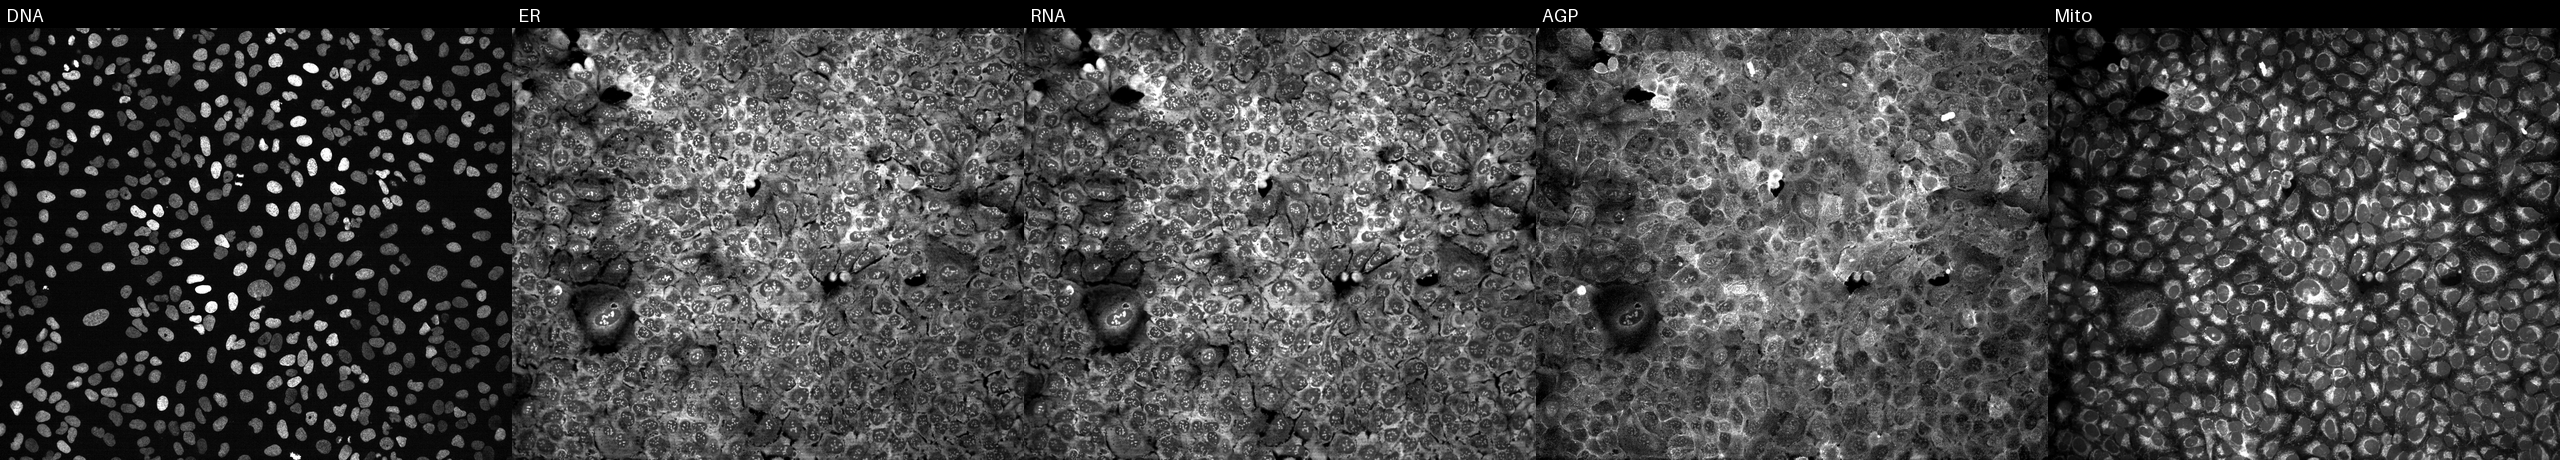
JUMP Cell Painting — CRISPR plate. U2OS cells with a non-targeting CRISPR guide (negative control) (JUMP id JCP2022_800002). The five panels, left to right, show DNA, ER, RNA, AGP, and Mito.